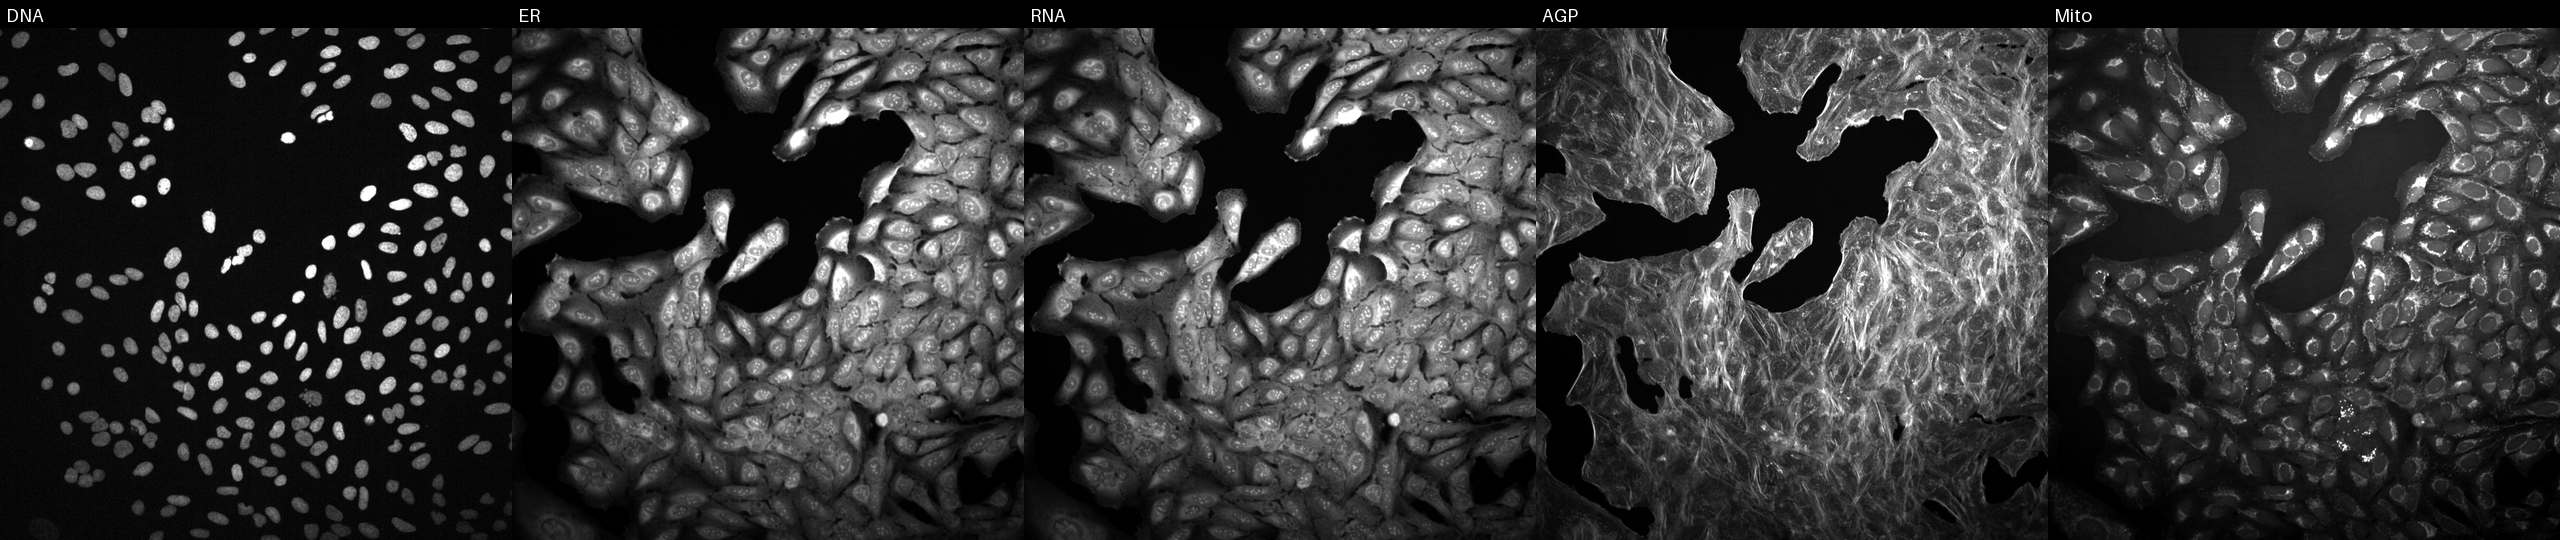
Five-channel Cell Painting image of U2OS cells exposed to a small-molecule compound (InChIKey RYEFFICCPKWYML-UHFFFAOYSA-N) (JUMP id JCP2022_081496). From left to right: Hoechst 33342, concanavalin A, SYTO 14, phalloidin and WGA, MitoTracker. Source 2, plate 1053597936, well M09.